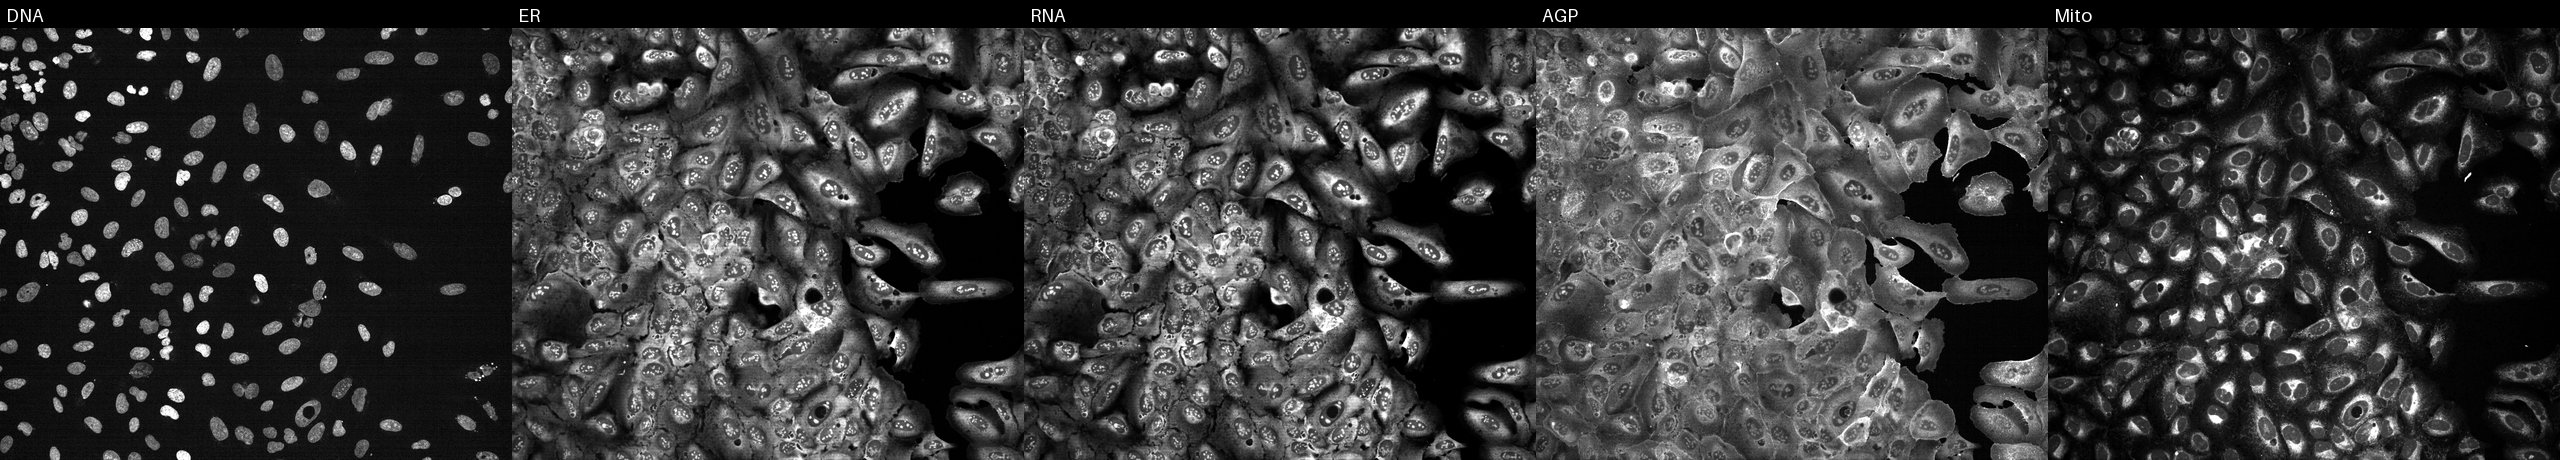
High-content fluorescence microscopy (Cell Painting). Cell line: U2OS. Perturbation: with CMAS knocked out by CRISPR (JUMP id JCP2022_801401). Panels show, left to right, Hoechst 33342, concanavalin A, SYTO 14, phalloidin and WGA, MitoTracker. Source 13, plate CP-CC9-R3-01, well B14.